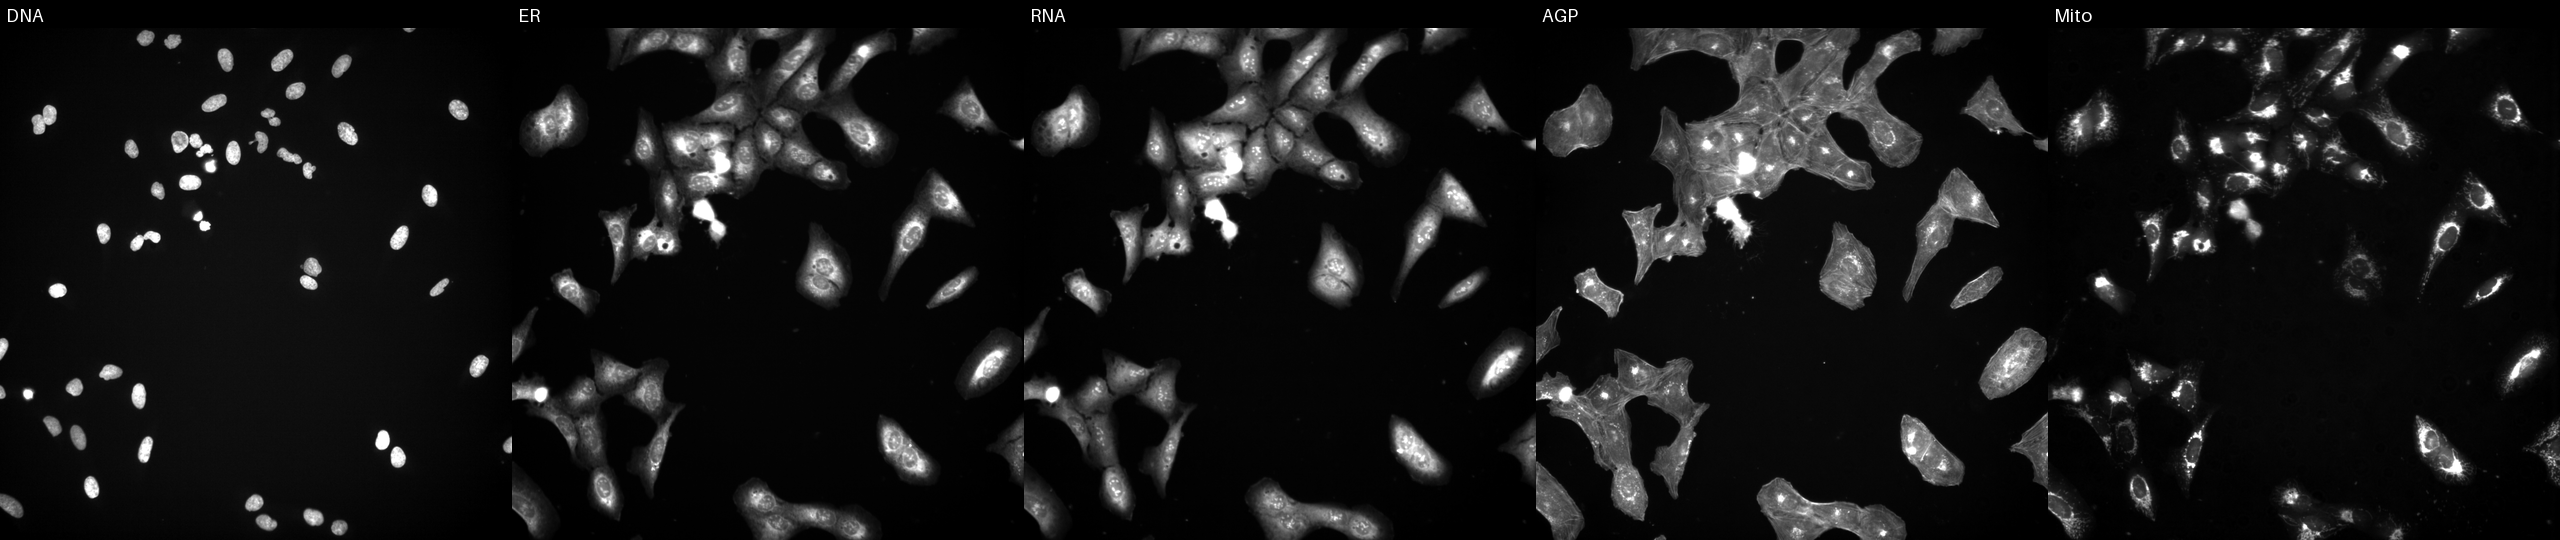
This image strip shows the five Cell Painting channels for a single field of U2OS cells perturbed with a small-molecule compound (InChIKey HUXYBQXJVXOMKX-UHFFFAOYSA-N) [SMILES: CC(C)CC(=O)N=c1[nH][nH]c2c1CN(C(=O)C1CCN(C)CC1)C2(C)C] (JUMP id JCP2022_032771). From left to right: DNA (nuclei); ER (endoplasmic reticulum); RNA (nucleoli and cytoplasmic RNA); AGP (actin cytoskeleton, Golgi, and plasma membrane); Mito (mitochondria).